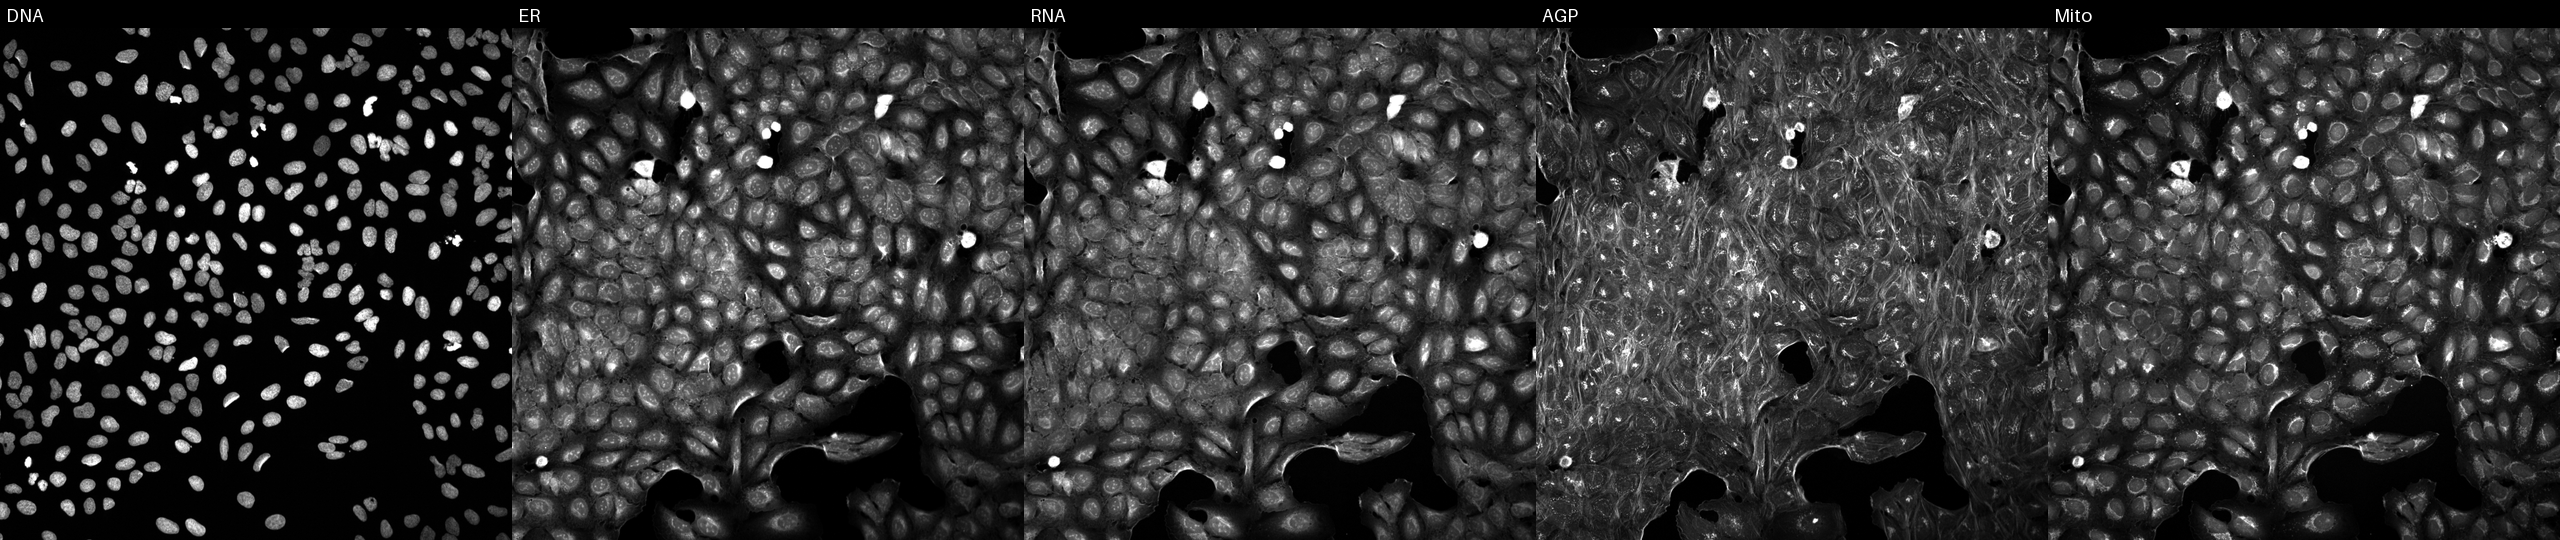
U2OS cells, Cell Painting assay, treated with a small-molecule compound [SMILES: Cc1nc(-c2ncccn2)sc1C(=O)N1CCCC1c1nnc2ccccn12]. Channels (left→right): DNA, ER, RNA, AGP, and Mito. Each panel is percentile-stretched 16-bit fluorescence.